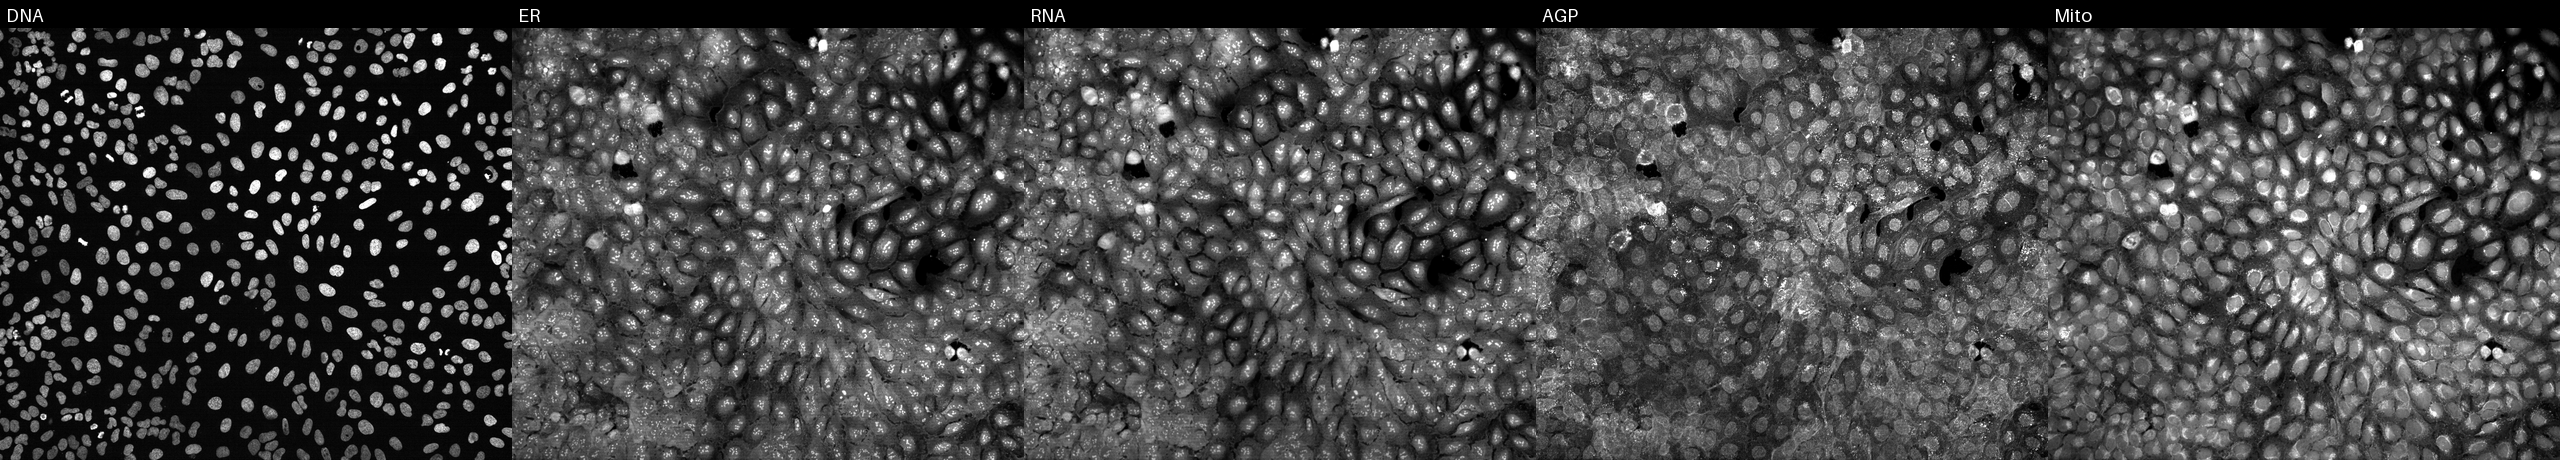
U2OS cells, Cell Painting assay, with no CRISPR guide (negative control) (JUMP id JCP2022_800001). From left to right: DNA, ER, RNA, AGP, and Mito. Each panel is percentile-stretched 16-bit fluorescence. Source 13, plate CP-CC9-R1-02, well N02.